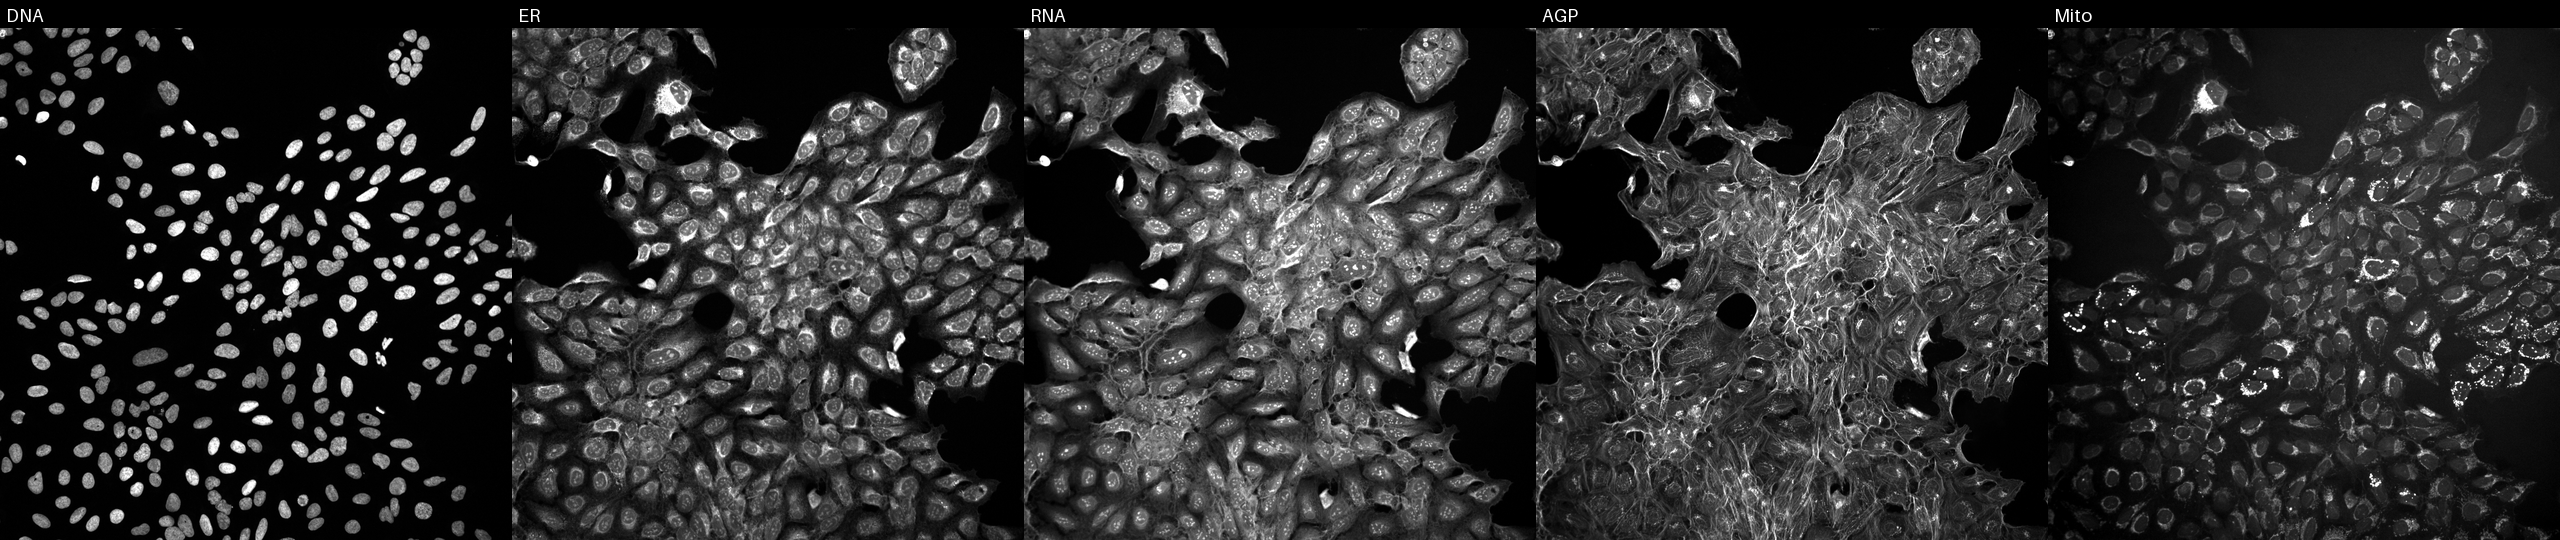
High-content fluorescence microscopy (Cell Painting). Cell line: U2OS. Perturbation: treated with a small-molecule compound (InChIKey AQGDRBKIPPVTCX-UHFFFAOYSA-N) (JUMP id JCP2022_003102). From left to right: DNA (nuclei); ER (endoplasmic reticulum); RNA (nucleoli and cytoplasmic RNA); AGP (actin cytoskeleton, Golgi, and plasma membrane); Mito (mitochondria).